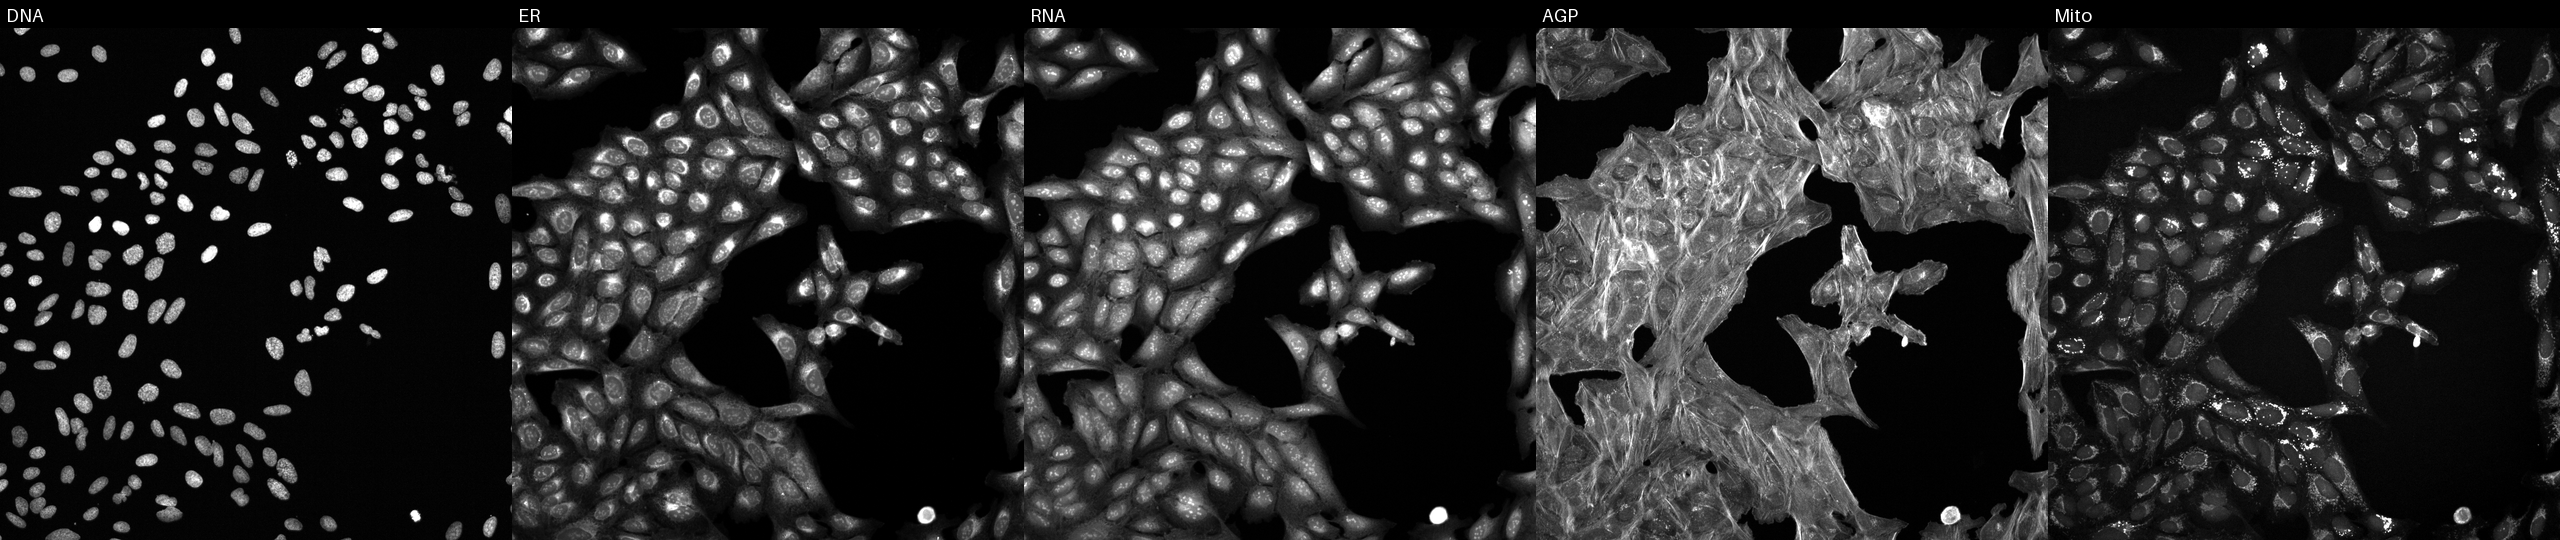
This image strip shows the five Cell Painting channels for a single field of U2OS cells exposed to a small-molecule compound (InChIKey GQBVREDYTYJVTQ-UHFFFAOYSA-N) [SMILES: COc1cc(OC)cc(C(=O)NCCN=c2ccc(-n3cccn3)n[nH]2)c1]. From left to right: DNA, ER, RNA, AGP, and Mito. Source 6, plate 110000293082, well A14.